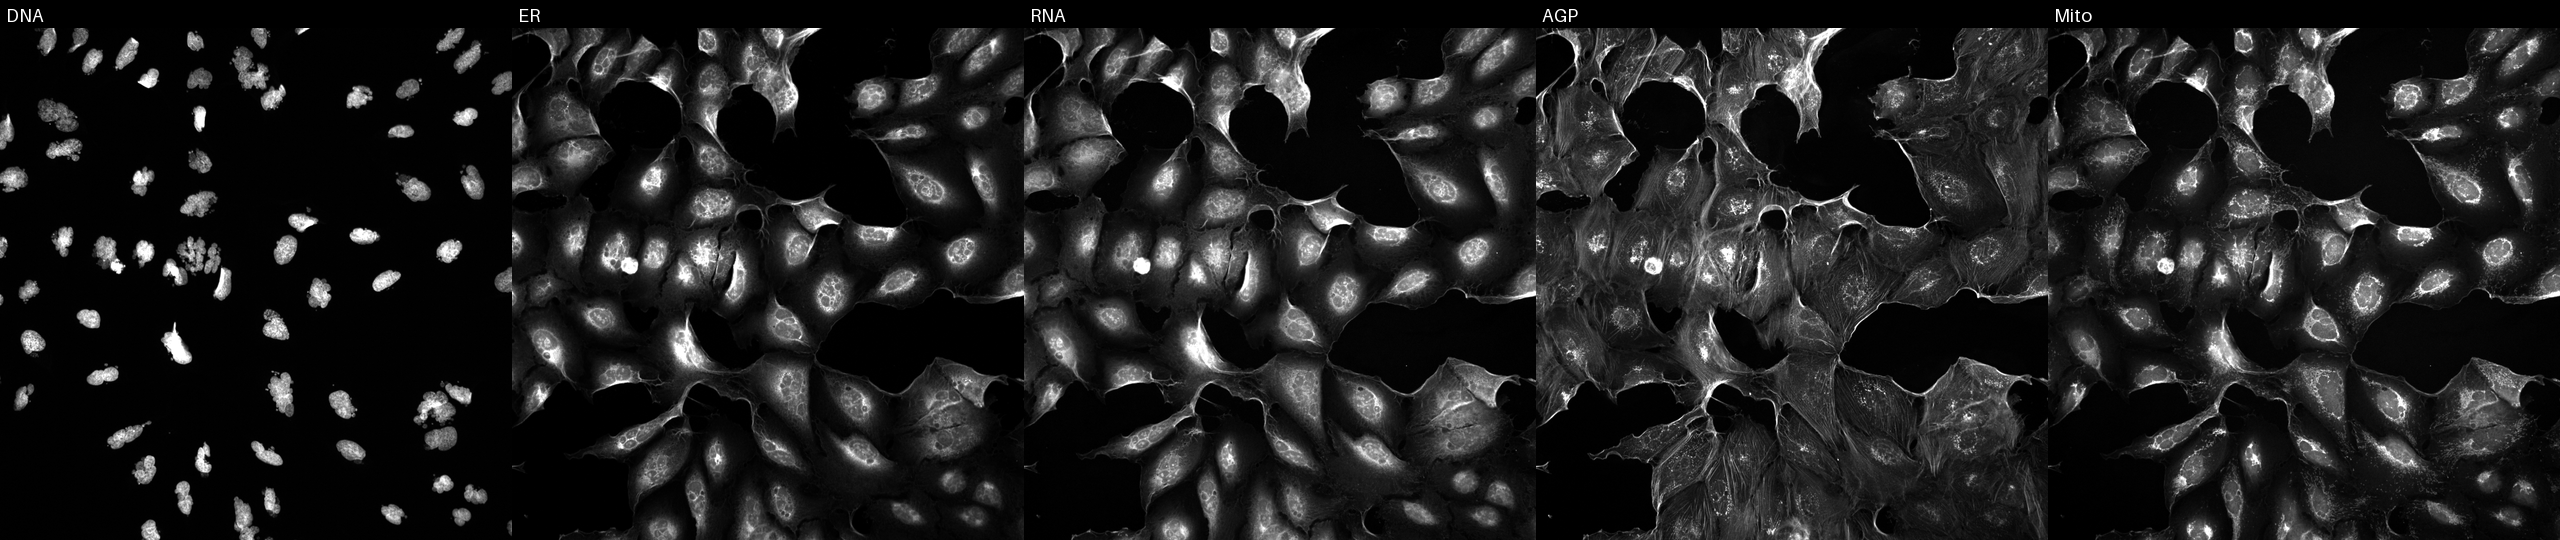
This image strip shows the five Cell Painting channels for a single field of U2OS cells treated with AMG900 (positive-control compound) (JUMP id JCP2022_037716). Channels (left→right): Hoechst 33342, concanavalin A, SYTO 14, phalloidin and WGA, MitoTracker. Source 5, plate ACPJUM012, well L15.